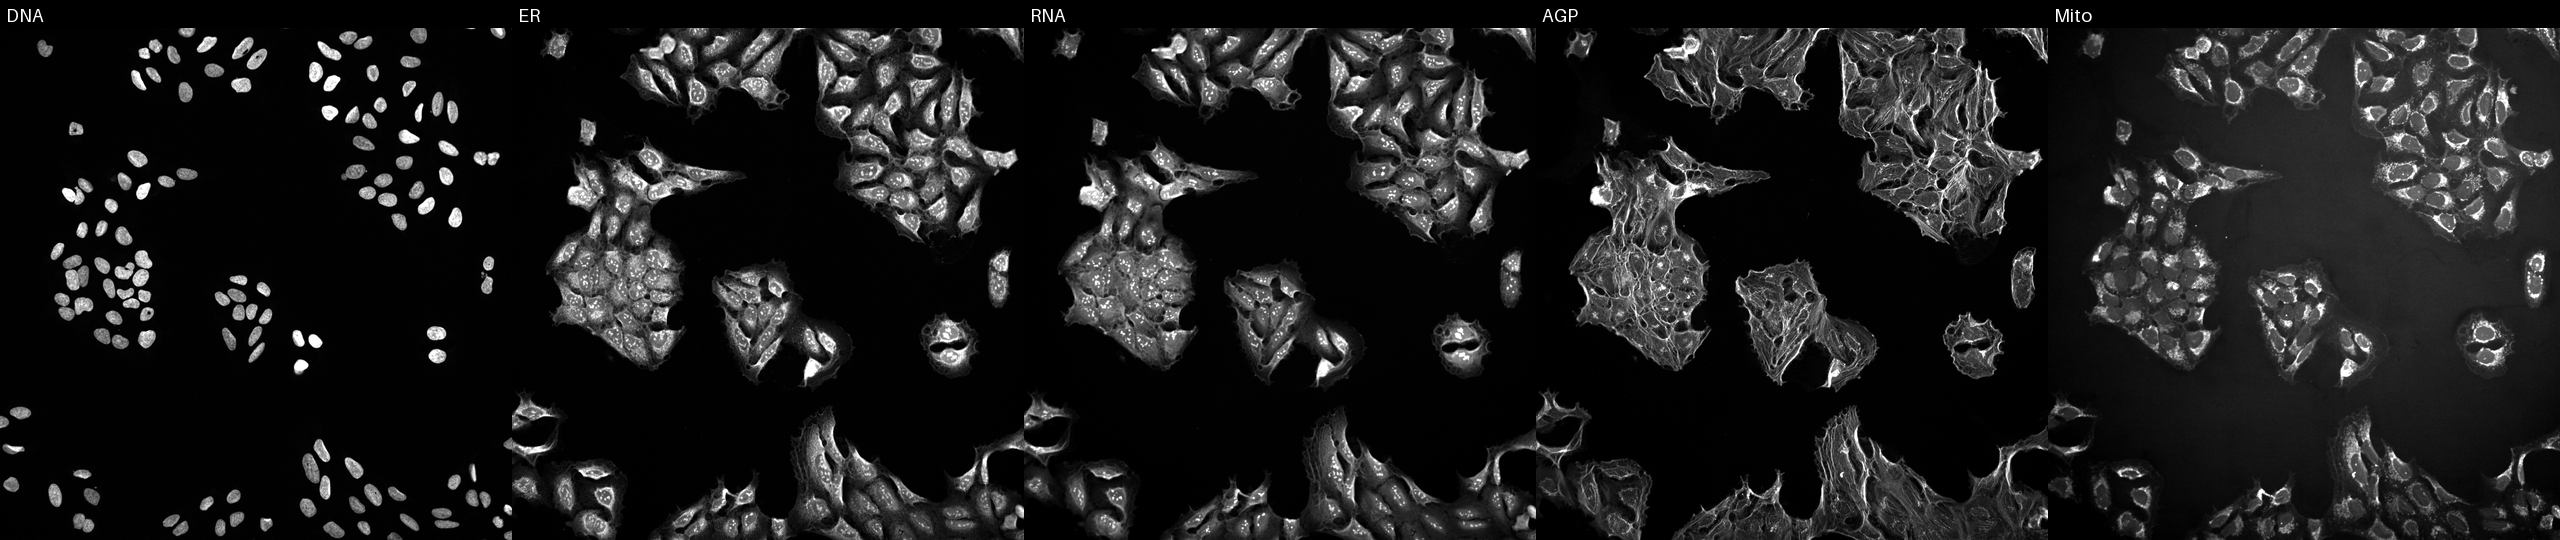
Five-channel Cell Painting image of U2OS cells perturbed with a small-molecule compound (InChIKey CEUORZQYGODEFX-UHFFFAOYSA-N). Channels (left→right): DNA (nuclei); ER (endoplasmic reticulum); RNA (nucleoli and cytoplasmic RNA); AGP (actin cytoskeleton, Golgi, and plasma membrane); Mito (mitochondria). Source 10, plate Dest210726-160150, well P13.